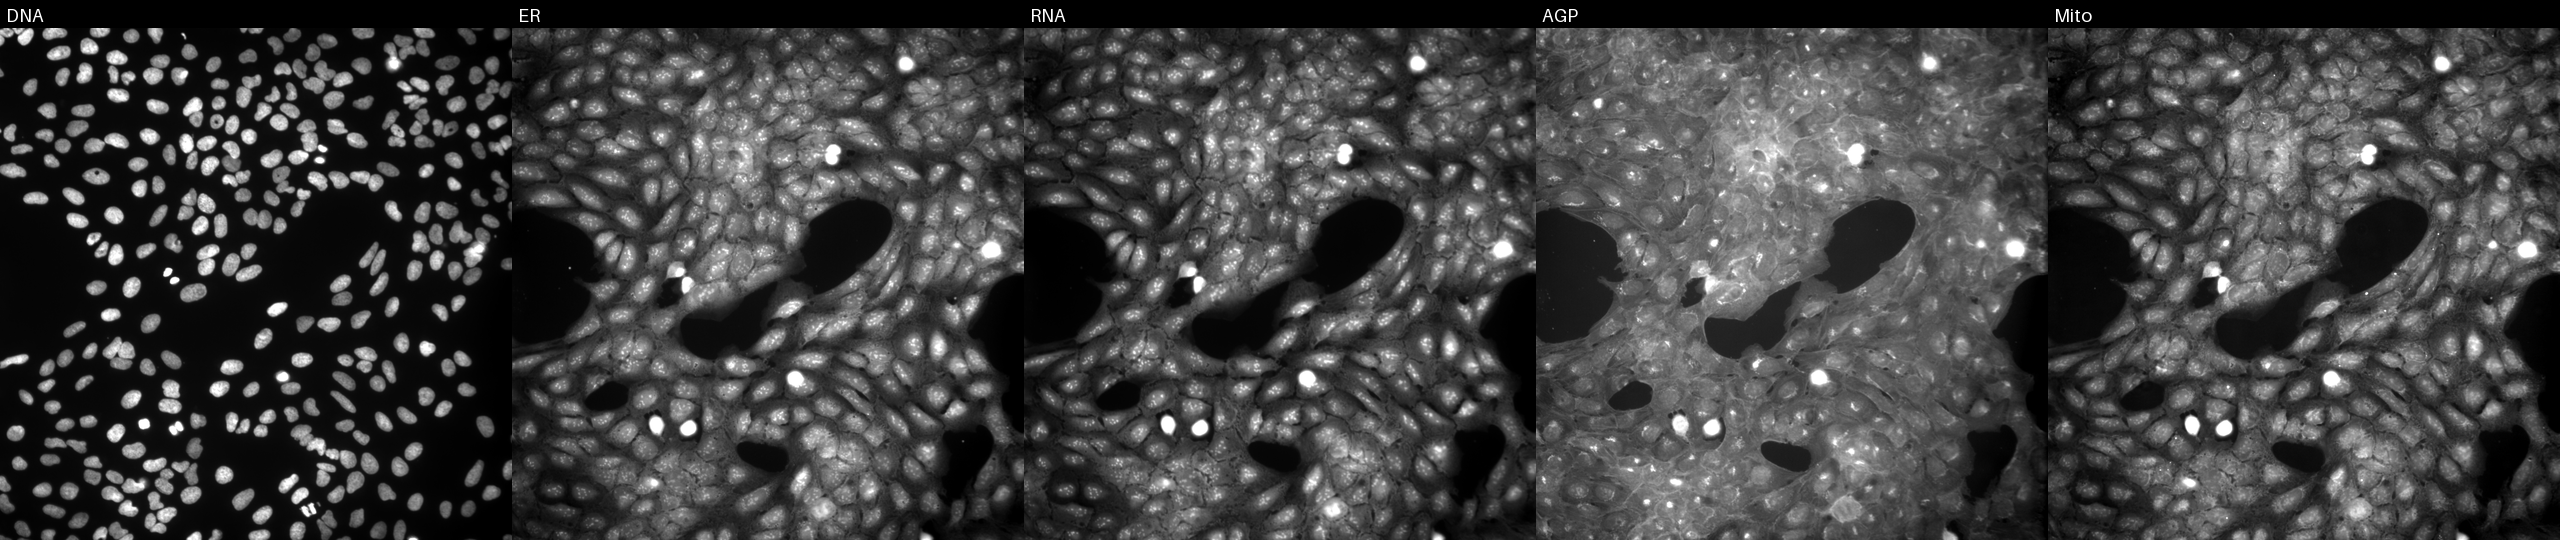
Five-channel Cell Painting image of U2OS cells exposed to a small-molecule compound (InChIKey ZWBFXQHQQBRJCG-UHFFFAOYSA-N). Panels show, left to right, Hoechst 33342, concanavalin A, SYTO 14, phalloidin and WGA, MitoTracker.